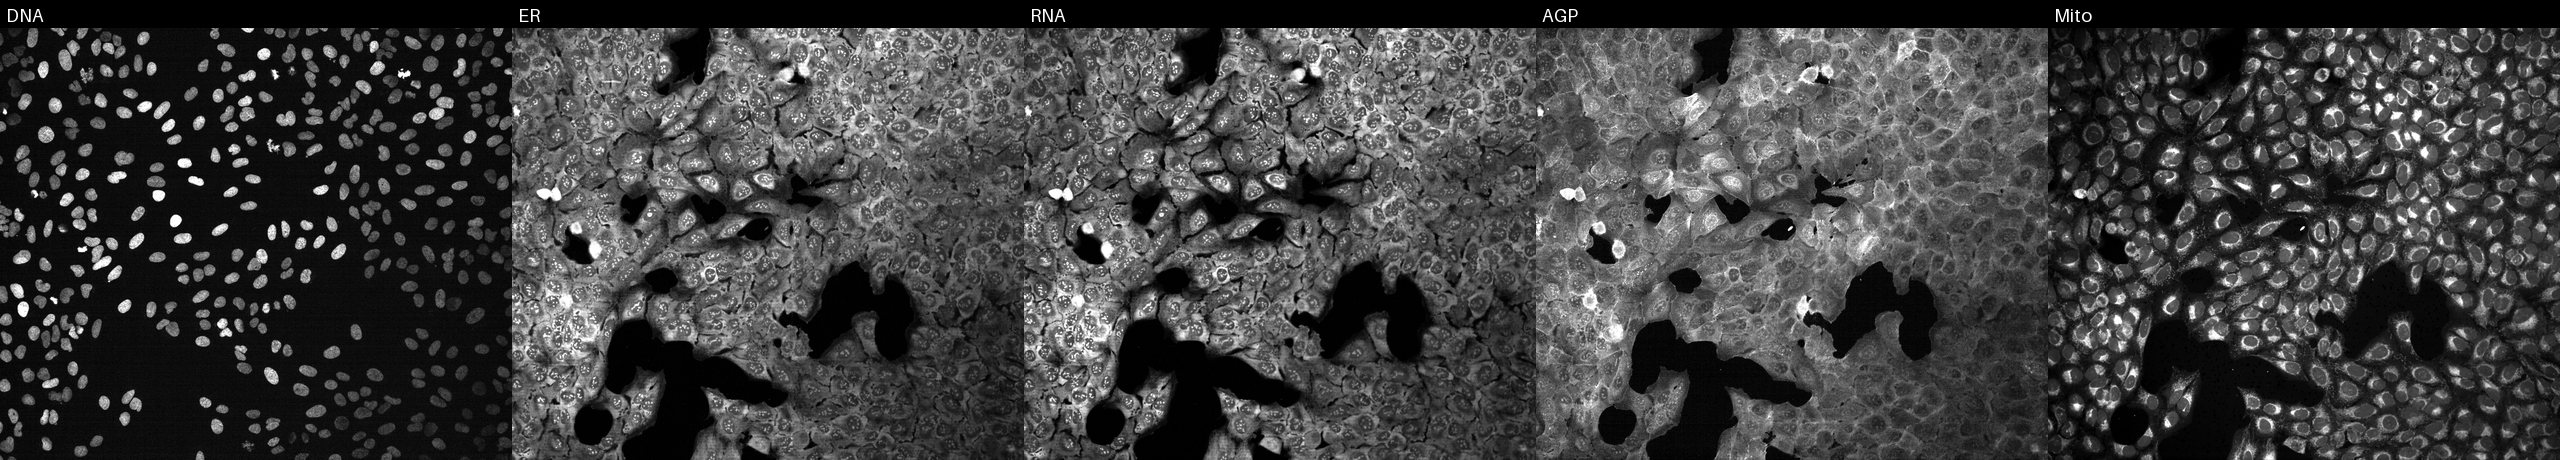
JUMP Cell Painting — CRISPR plate. U2OS cells with a non-targeting CRISPR guide (negative control) (JUMP id JCP2022_800002). Channels (left→right): Hoechst 33342, concanavalin A, SYTO 14, phalloidin and WGA, MitoTracker.